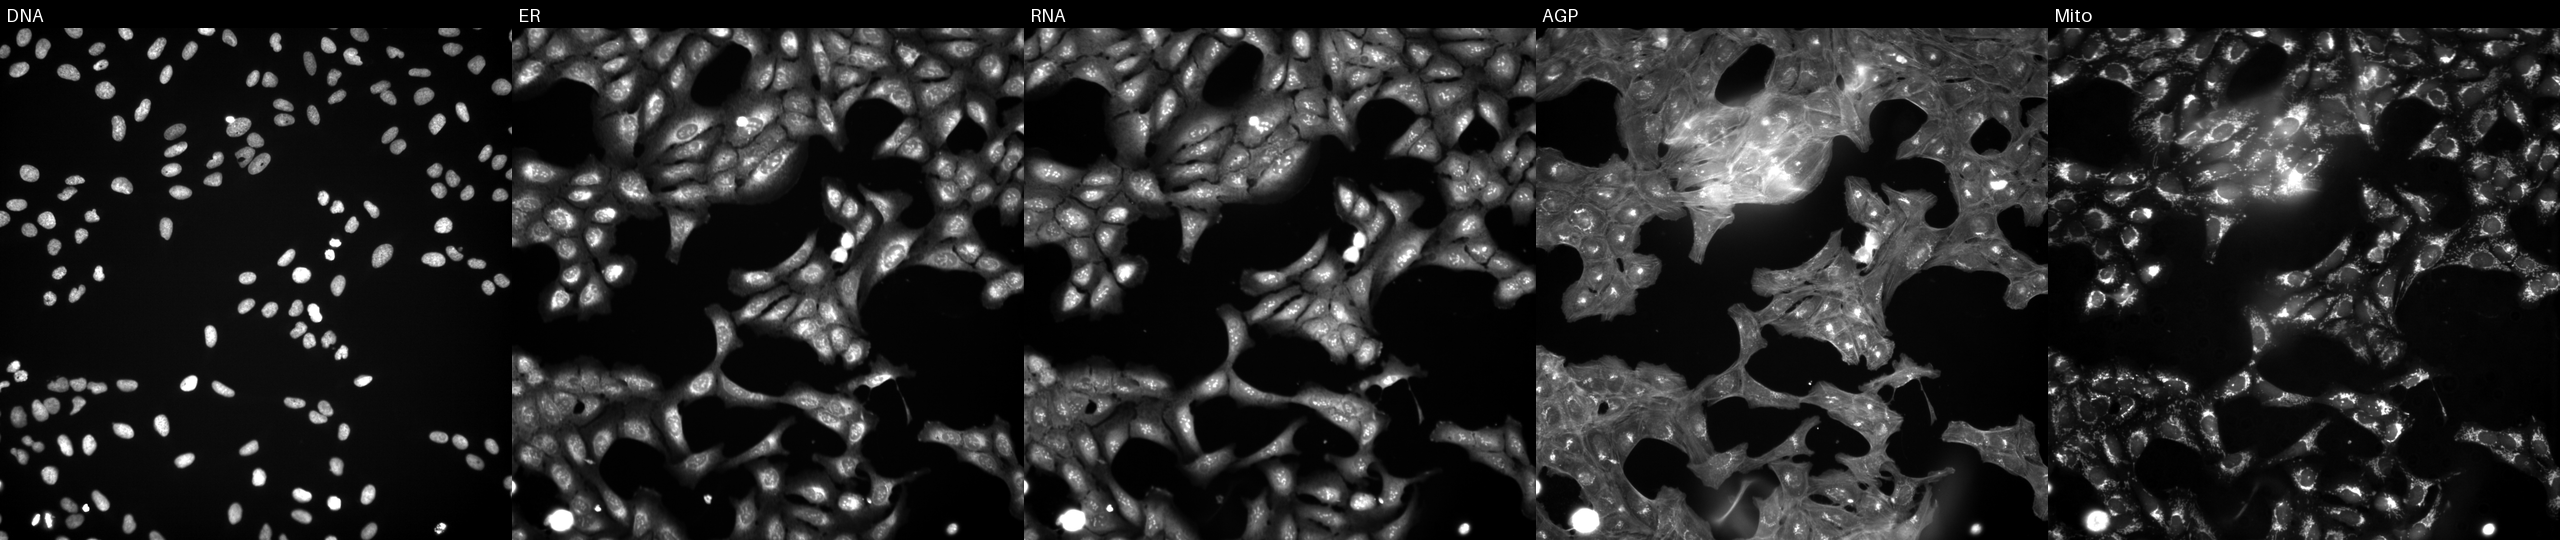
Five-channel Cell Painting image of U2OS cells treated with a small-molecule compound (JUMP id JCP2022_014114). The five panels, left to right, show DNA (nuclei); ER (endoplasmic reticulum); RNA (nucleoli and cytoplasmic RNA); AGP (actin cytoskeleton, Golgi, and plasma membrane); Mito (mitochondria).